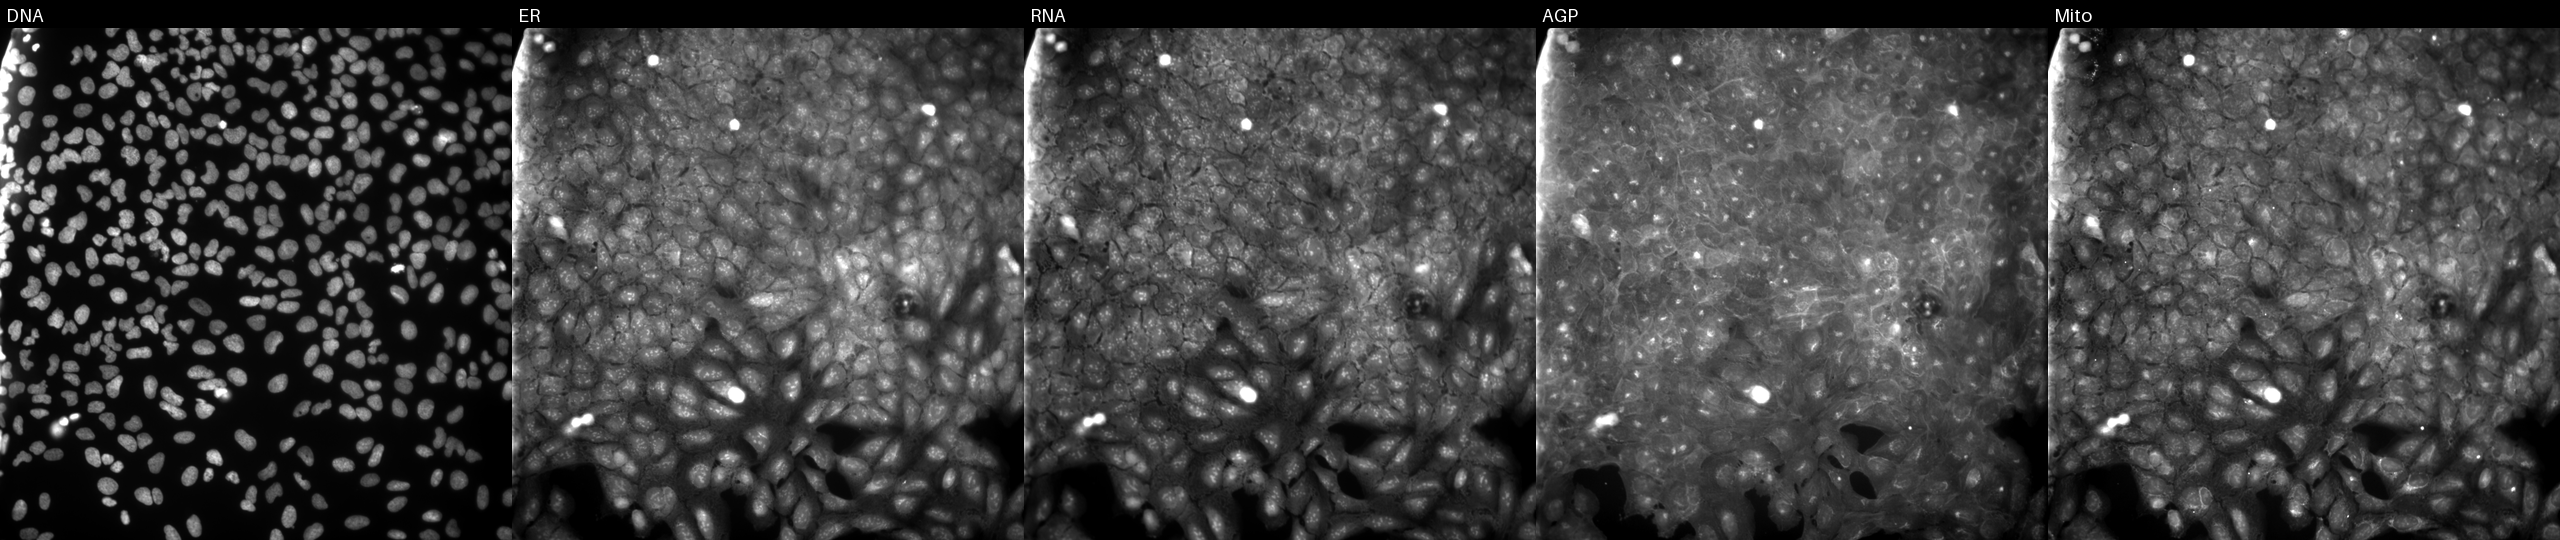
Five-channel Cell Painting image of U2OS cells perturbed with a small-molecule compound (InChIKey YHVGXOGFWGPMRC-UHFFFAOYSA-N) (JUMP id JCP2022_108541). From left to right: Hoechst 33342, concanavalin A, SYTO 14, phalloidin and WGA, MitoTracker. Source 9, plate GR00003381, well P05.